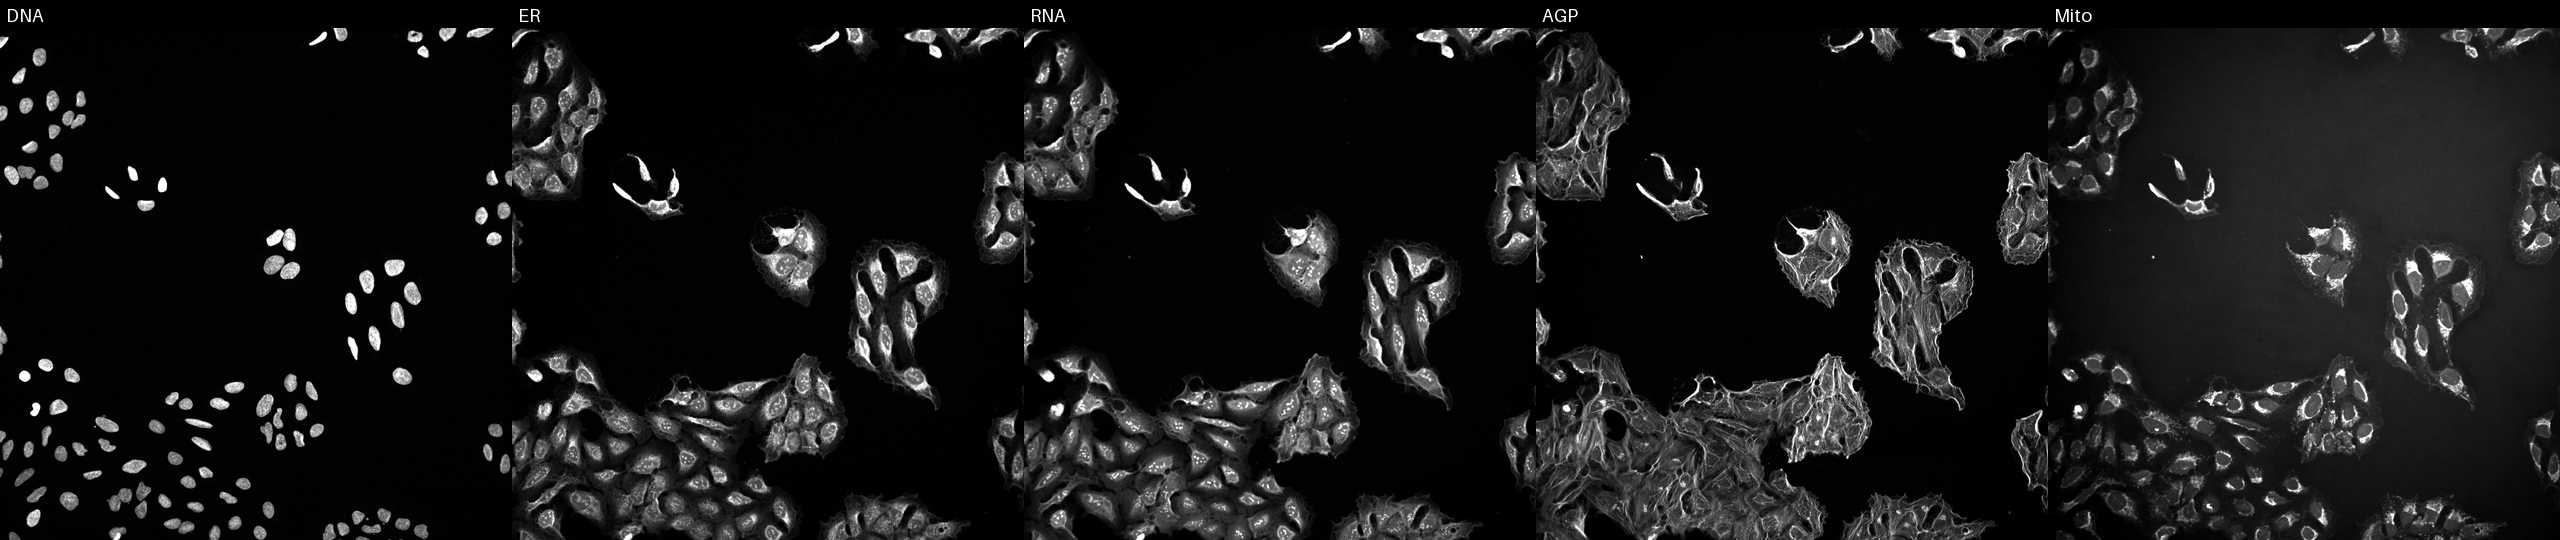
Five-channel Cell Painting image of U2OS cells exposed to a small-molecule compound (InChIKey PDMUGYOXRHVNMO-UHFFFAOYSA-N). Channels (left→right): Hoechst 33342, concanavalin A, SYTO 14, phalloidin and WGA, MitoTracker. Source 10, plate Dest210727-153003, well L08.